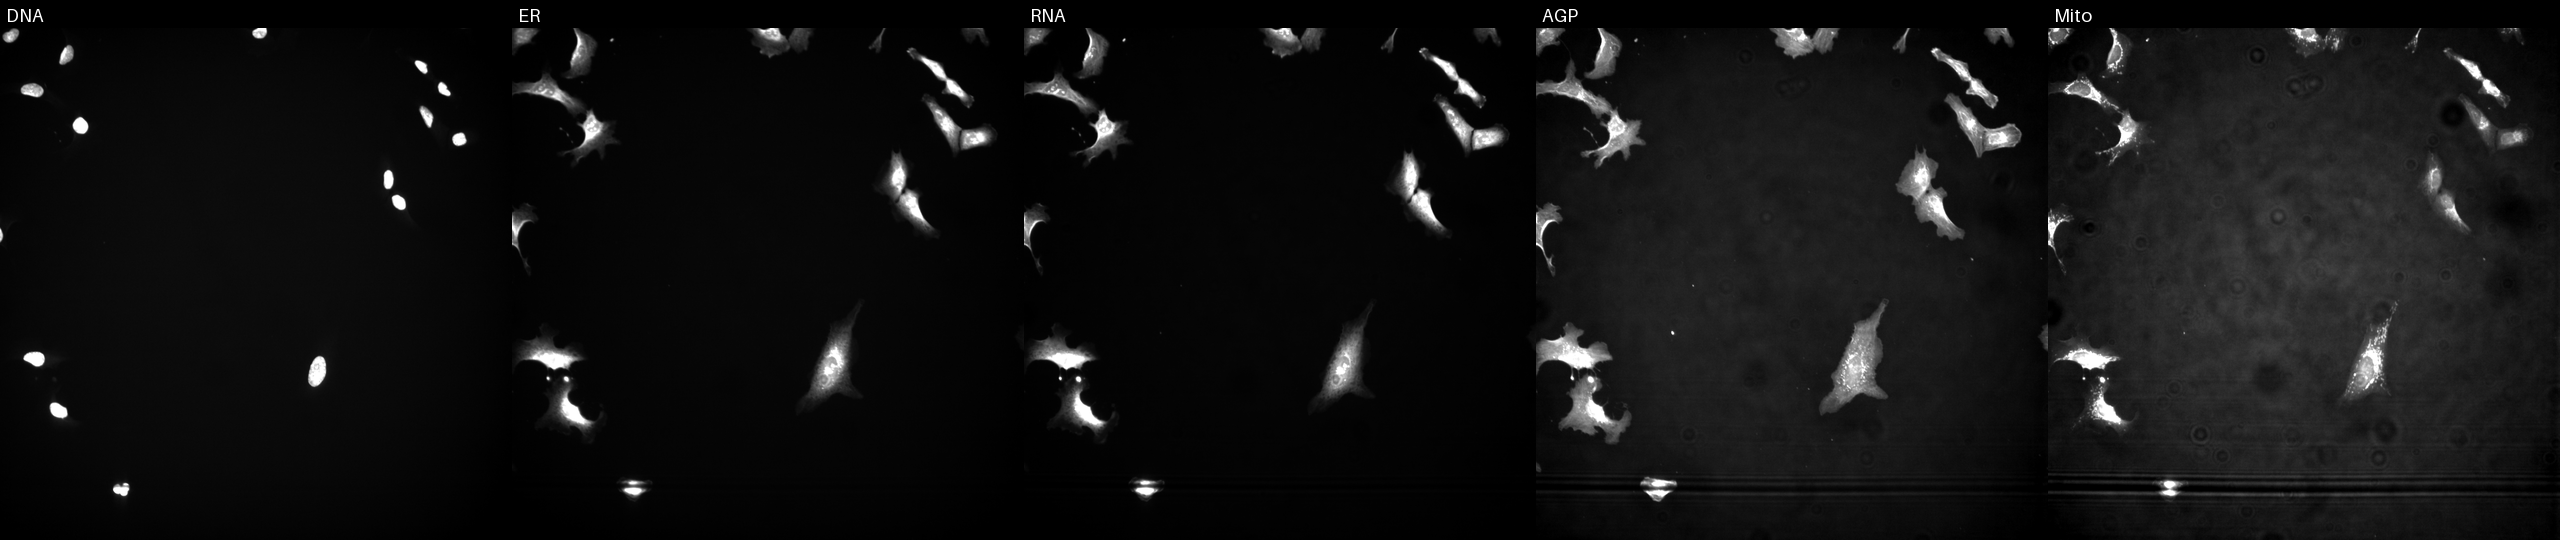
Channels (left→right): Hoechst 33342, concanavalin A, SYTO 14, phalloidin and WGA, MitoTracker. U2OS osteosarcoma cells untreated (empty-well control) (JUMP id JCP2022_999999). Cell Painting assay, JUMP-CP dataset. Source 4, plate BR00123945, well P07.